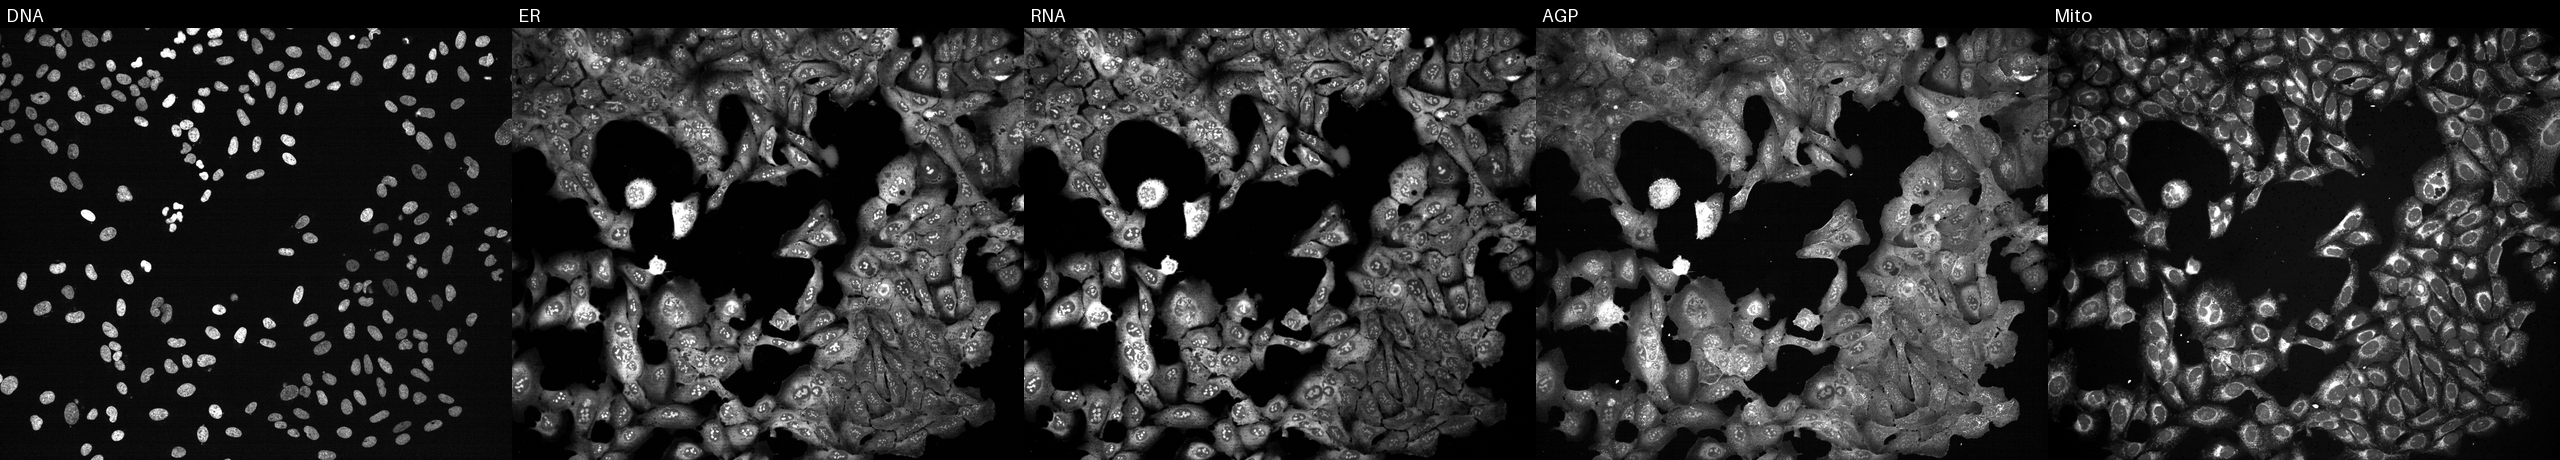
From left to right: DNA, ER, RNA, AGP, and Mito. U2OS osteosarcoma cells following CRISPR knockout of EIF1AX (JUMP id JCP2022_802041). Cell Painting assay, JUMP-CP dataset.